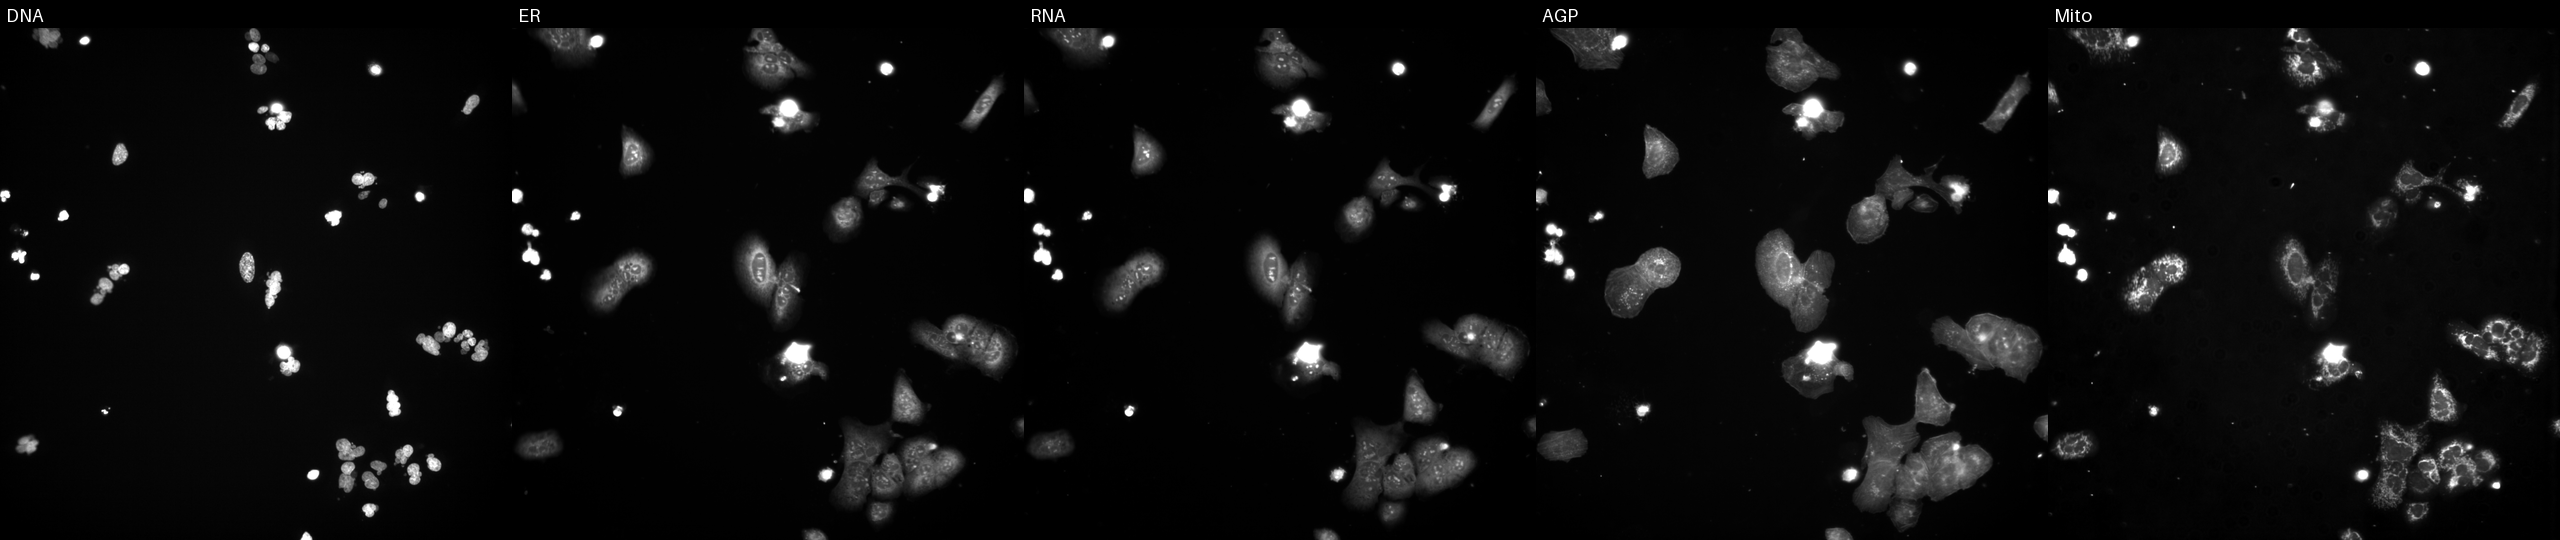
High-content fluorescence microscopy (Cell Painting). Cell line: U2OS. Perturbation: exposed to a small-molecule compound. From left to right: DNA, ER, RNA, AGP, and Mito.